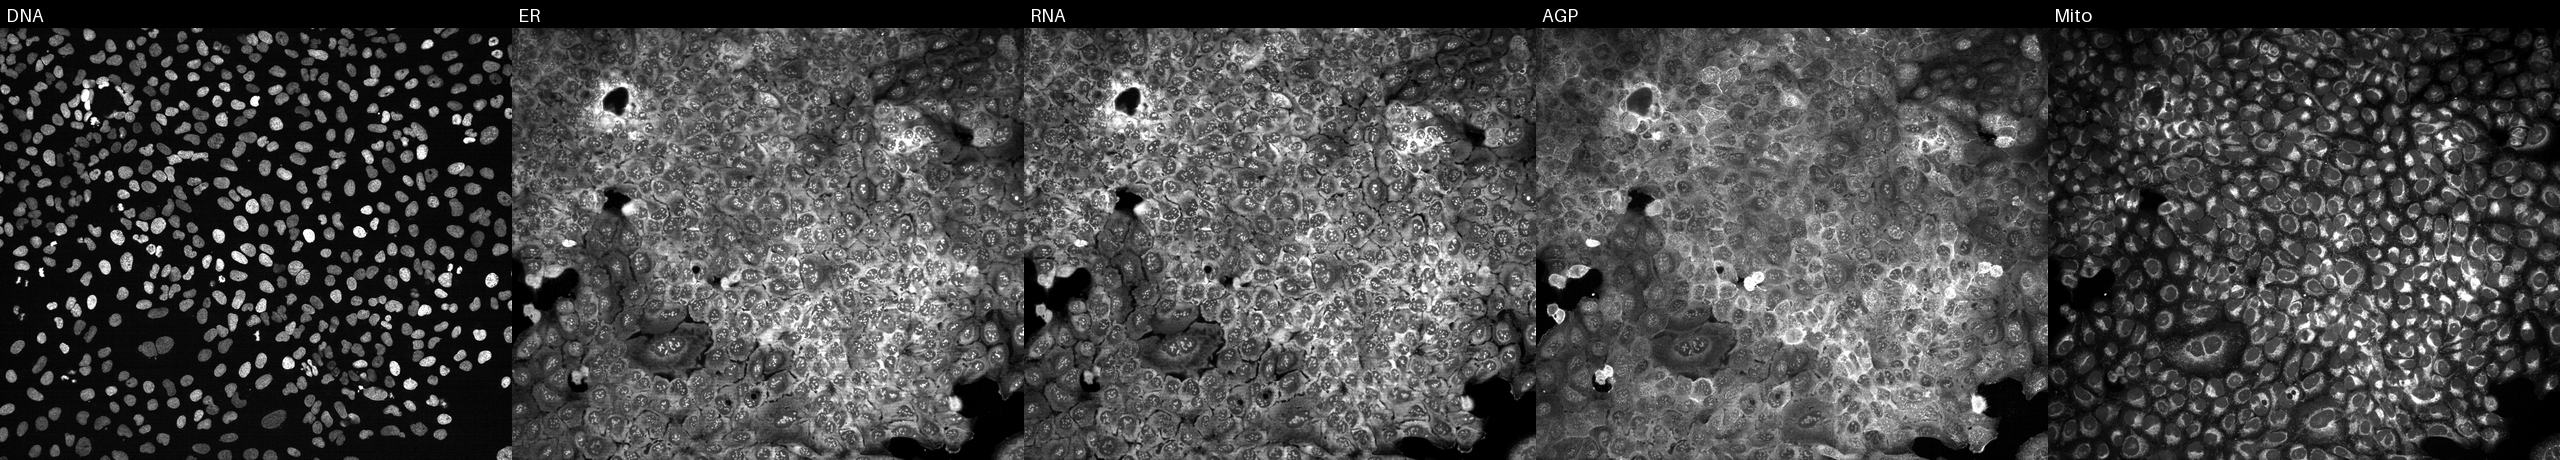
JUMP Cell Painting — CRISPR plate. U2OS cells CRISPR-edited to disrupt ARFRP1. Channels (left→right): DNA, ER, RNA, AGP, and Mito.